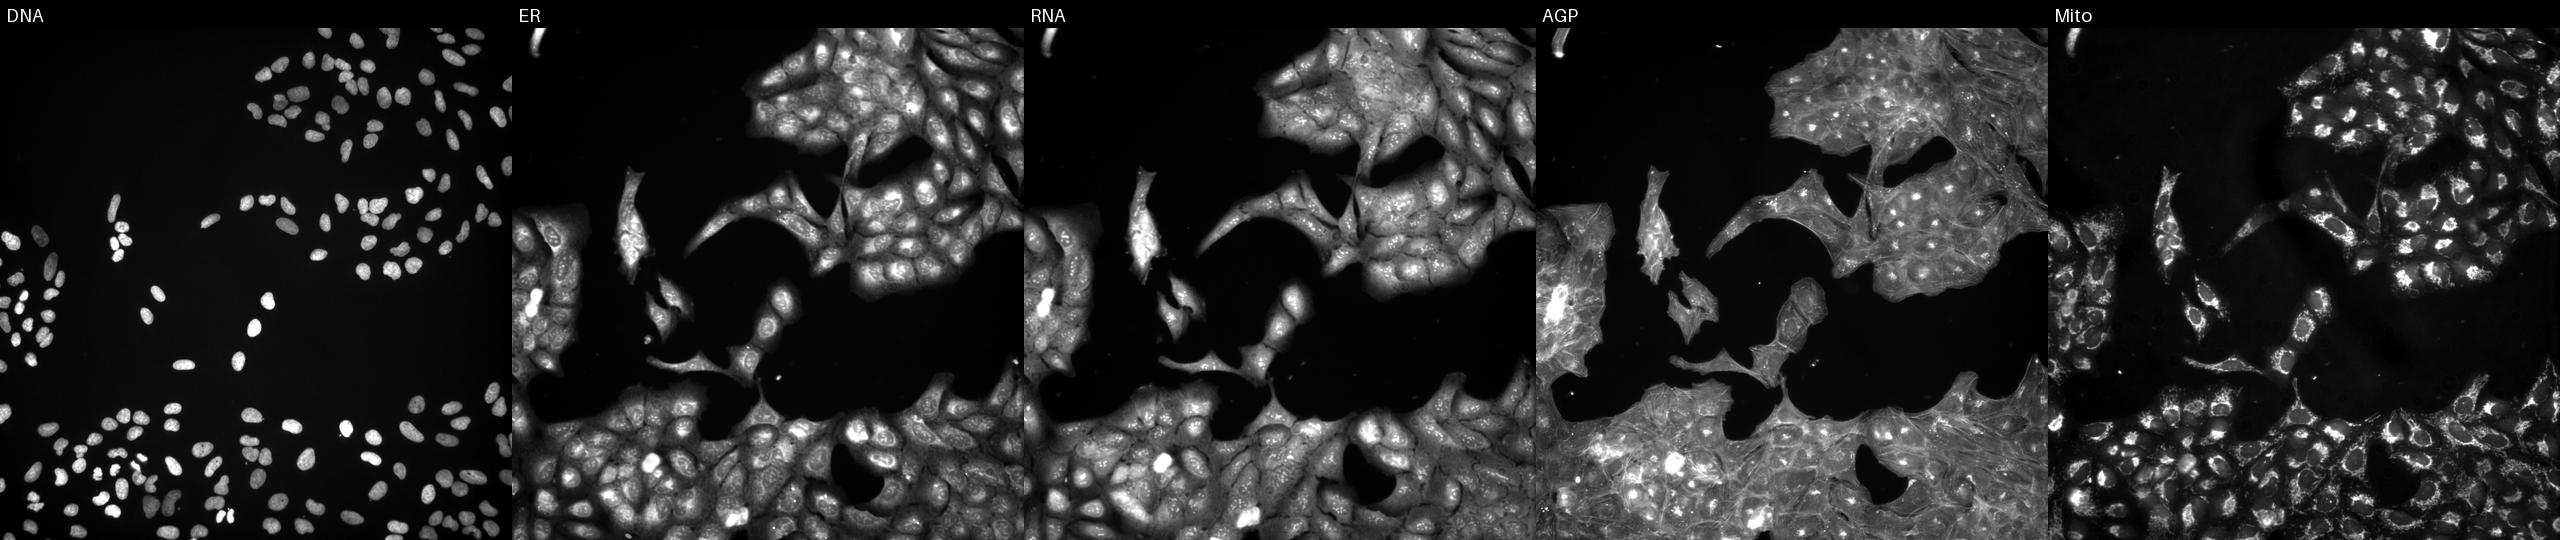
This image strip shows the five Cell Painting channels for a single field of U2OS cells perturbed with a small-molecule compound (JUMP id JCP2022_110929). From left to right: DNA (nuclei); ER (endoplasmic reticulum); RNA (nucleoli and cytoplasmic RNA); AGP (actin cytoskeleton, Golgi, and plasma membrane); Mito (mitochondria).